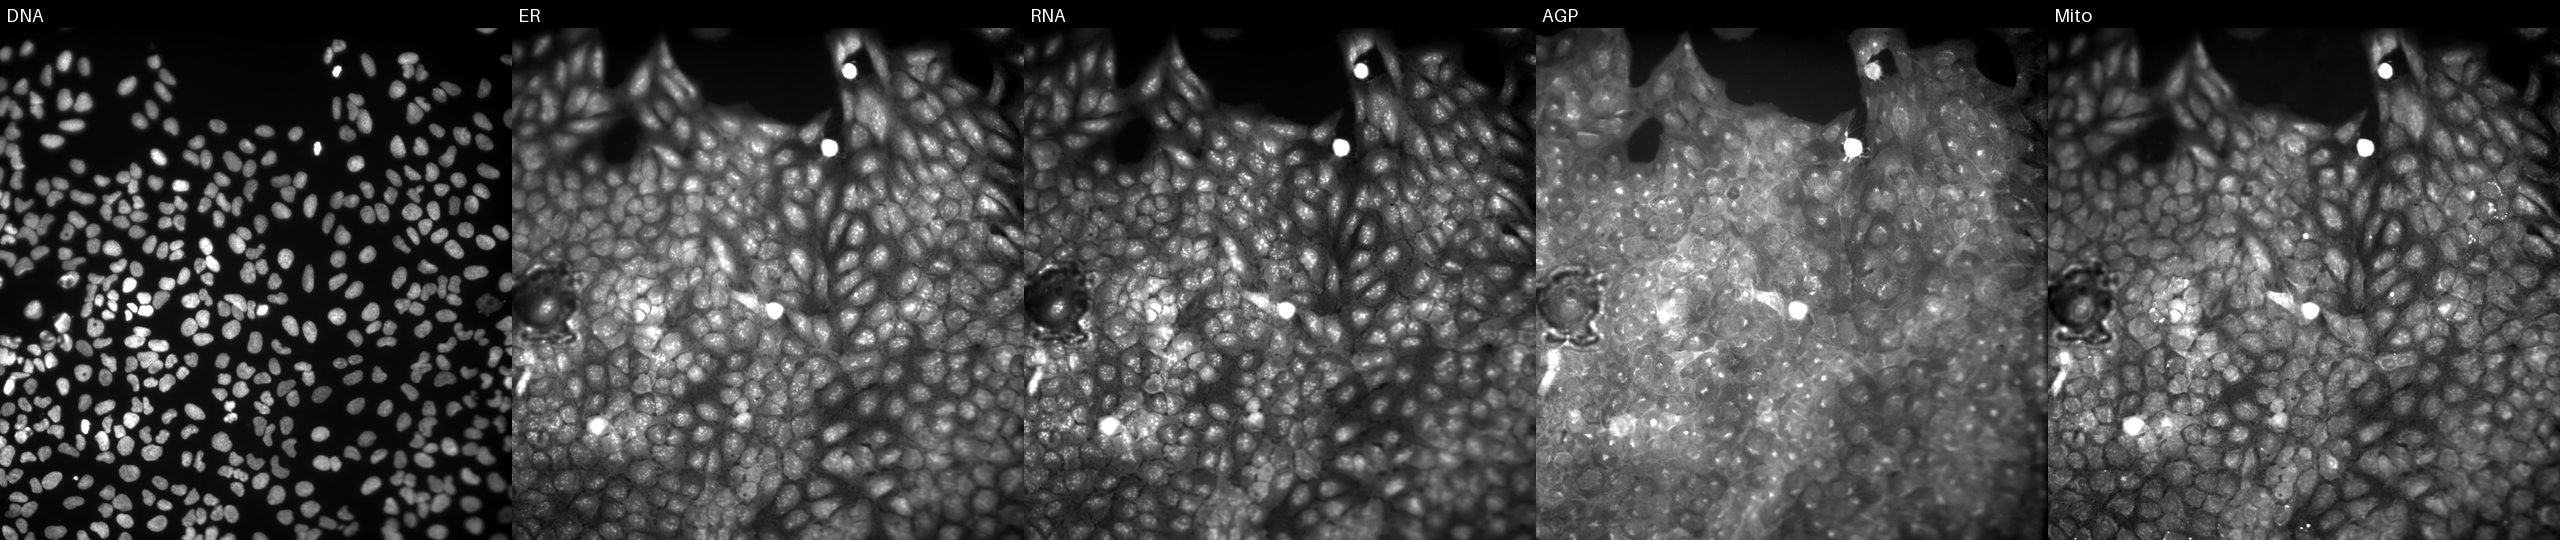
JUMP Cell Painting — COMPOUND plate. U2OS cells treated with a small-molecule compound [SMILES: CC(=O)Oc1ccc2cc(-c3nc4ccccc4n3C)c(=O)oc2c1]. Panels show, left to right, Hoechst 33342, concanavalin A, SYTO 14, phalloidin and WGA, MitoTracker. Source 9, plate GR00003382, well AD43.